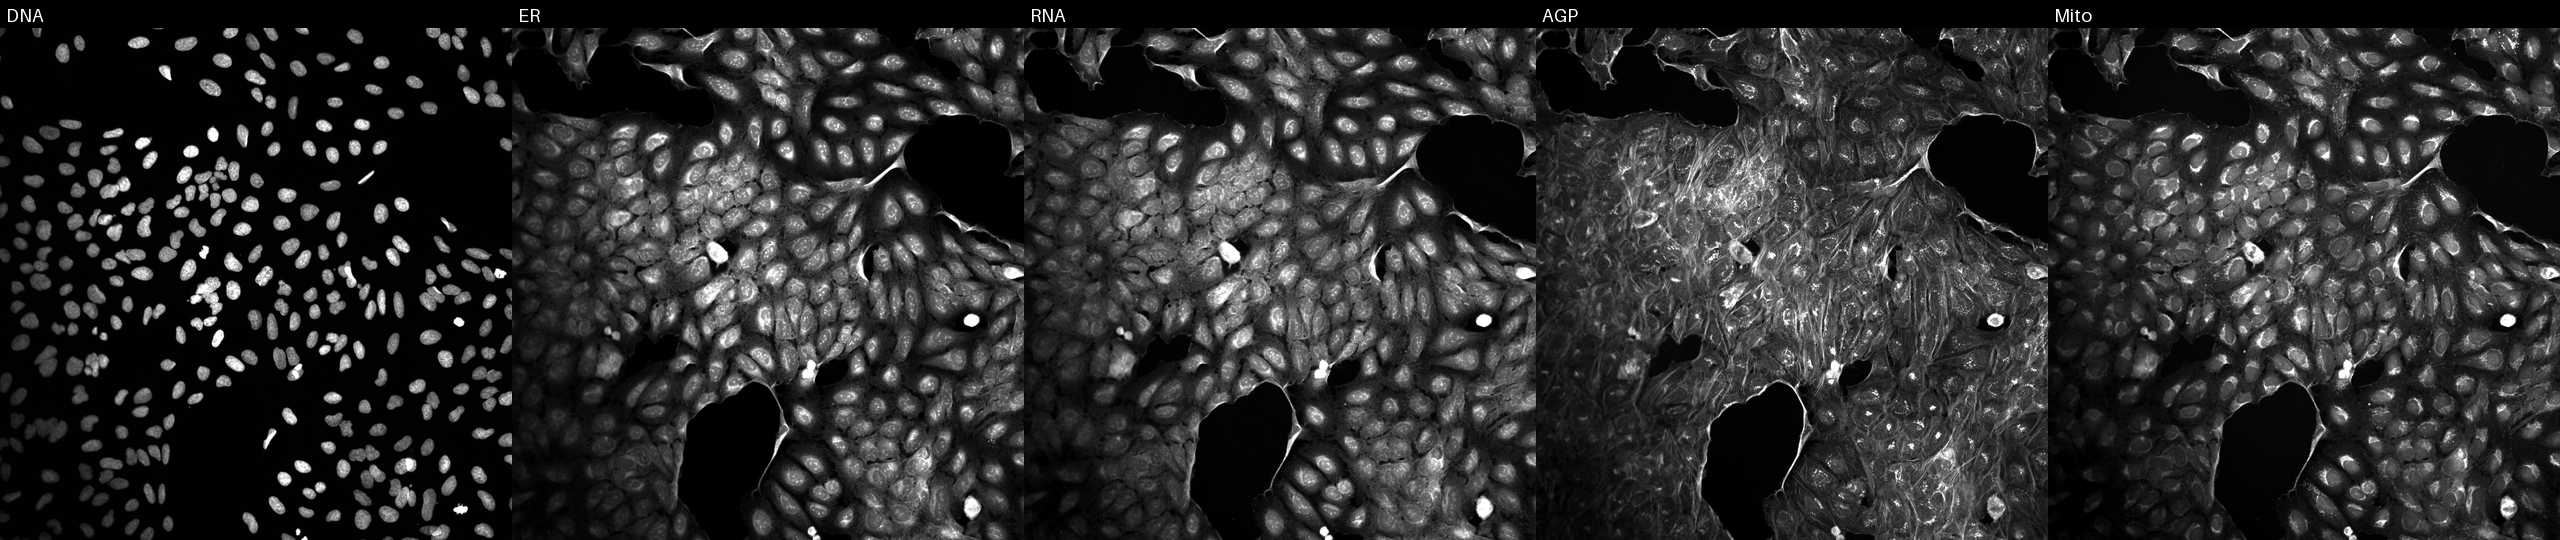
Five-channel Cell Painting image of U2OS cells treated with DMSO vehicle only (negative control). Channels (left→right): DNA, ER, RNA, AGP, and Mito.